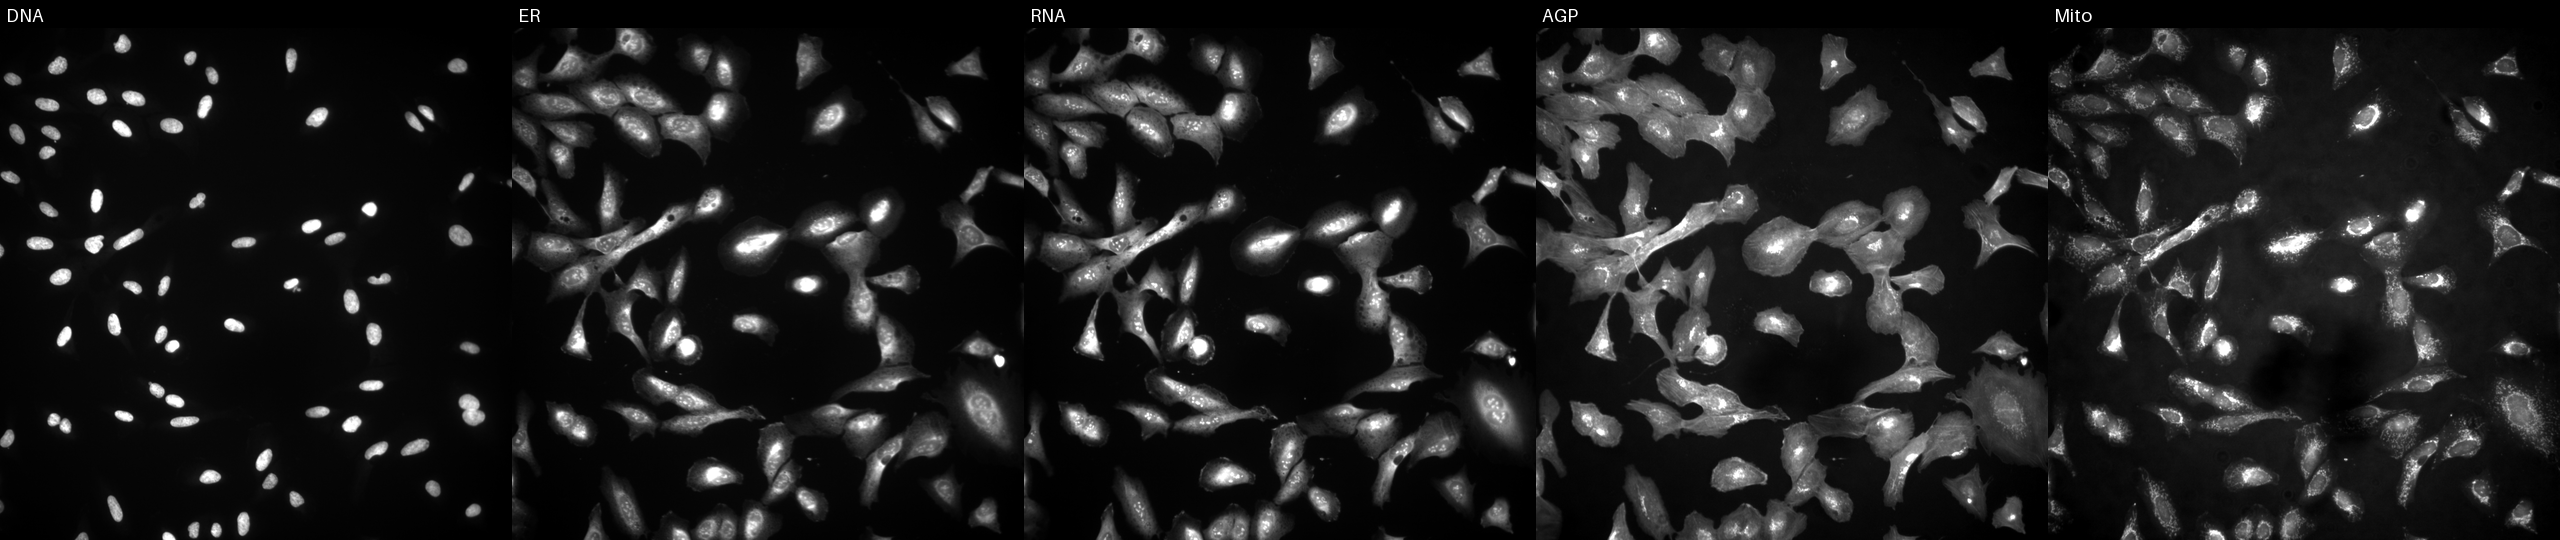
This image strip shows the five Cell Painting channels for a single field of U2OS cells with PRRG3 overexpressed (ORF) (JUMP id JCP2022_908324). From left to right: Hoechst 33342, concanavalin A, SYTO 14, phalloidin and WGA, MitoTracker. Source 4, plate BR00124790, well F19.